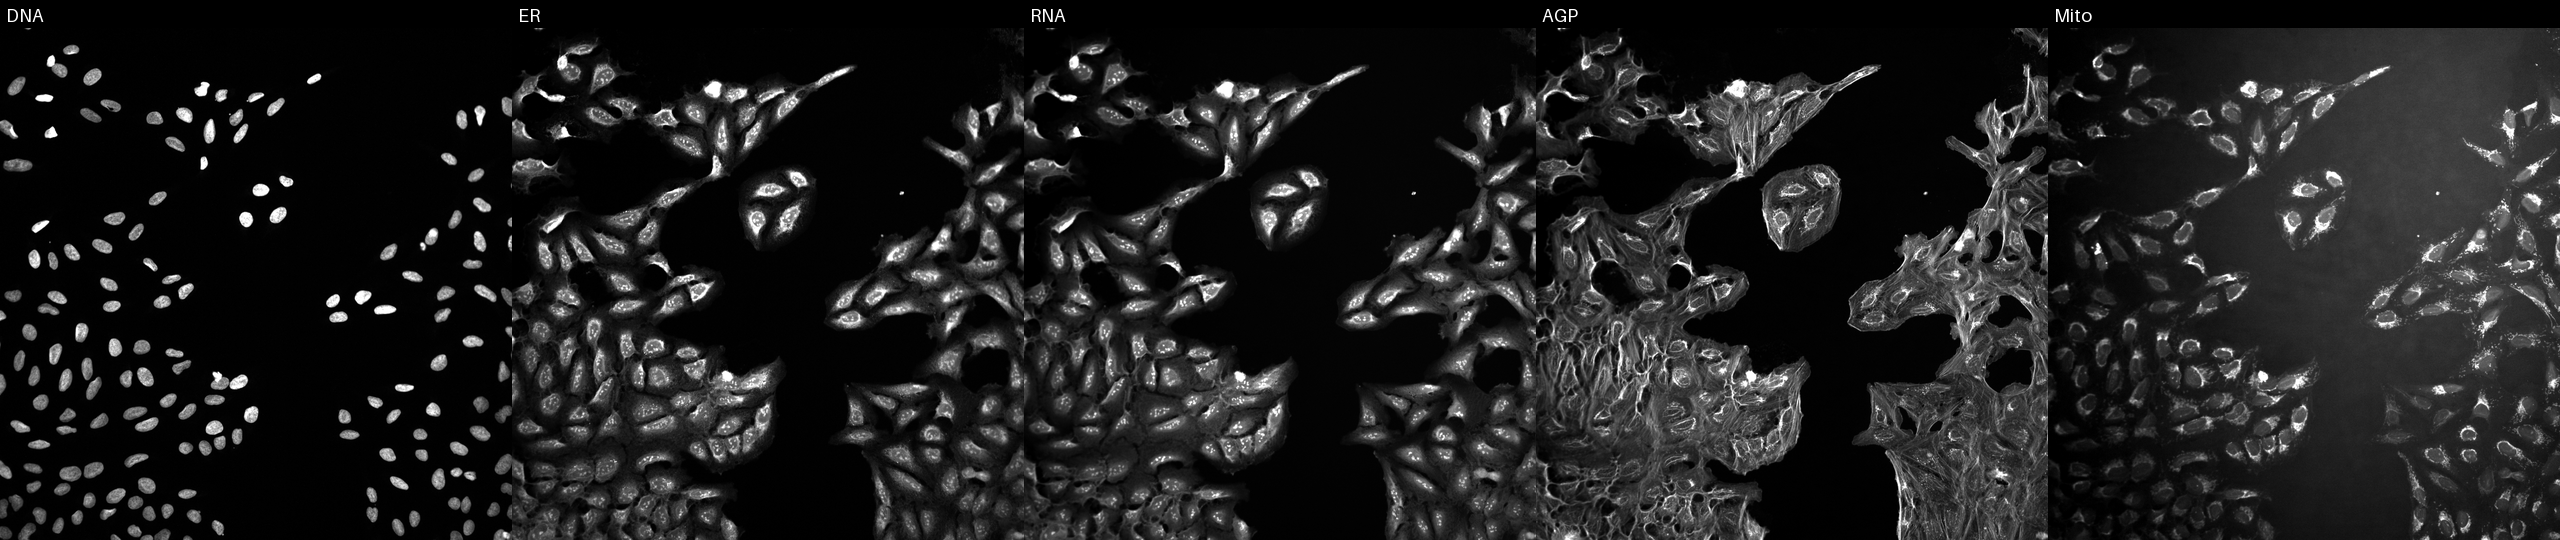
Five-channel Cell Painting image of U2OS cells exposed to a small-molecule compound (InChIKey KFAKESMKRPNZTM-UHFFFAOYSA-N) (JUMP id JCP2022_044197). Panels show, left to right, Hoechst 33342, concanavalin A, SYTO 14, phalloidin and WGA, MitoTracker. Source 10, plate Dest210727-153003, well C23.